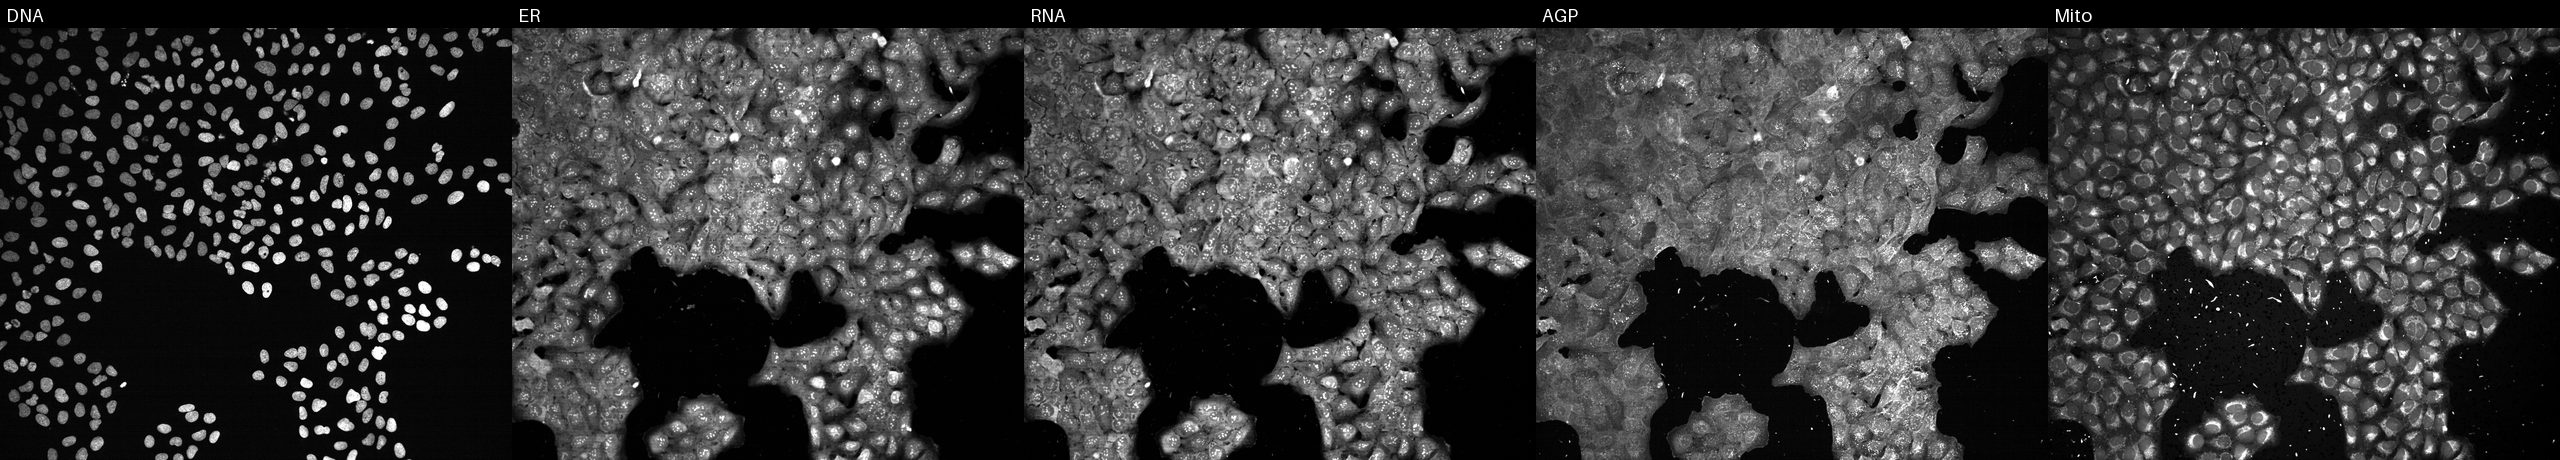
High-content fluorescence microscopy (Cell Painting). Cell line: U2OS. Perturbation: exposed to the positive-control compound NVS-PAK1-1. Panels show, left to right, DNA, ER, RNA, AGP, and Mito.